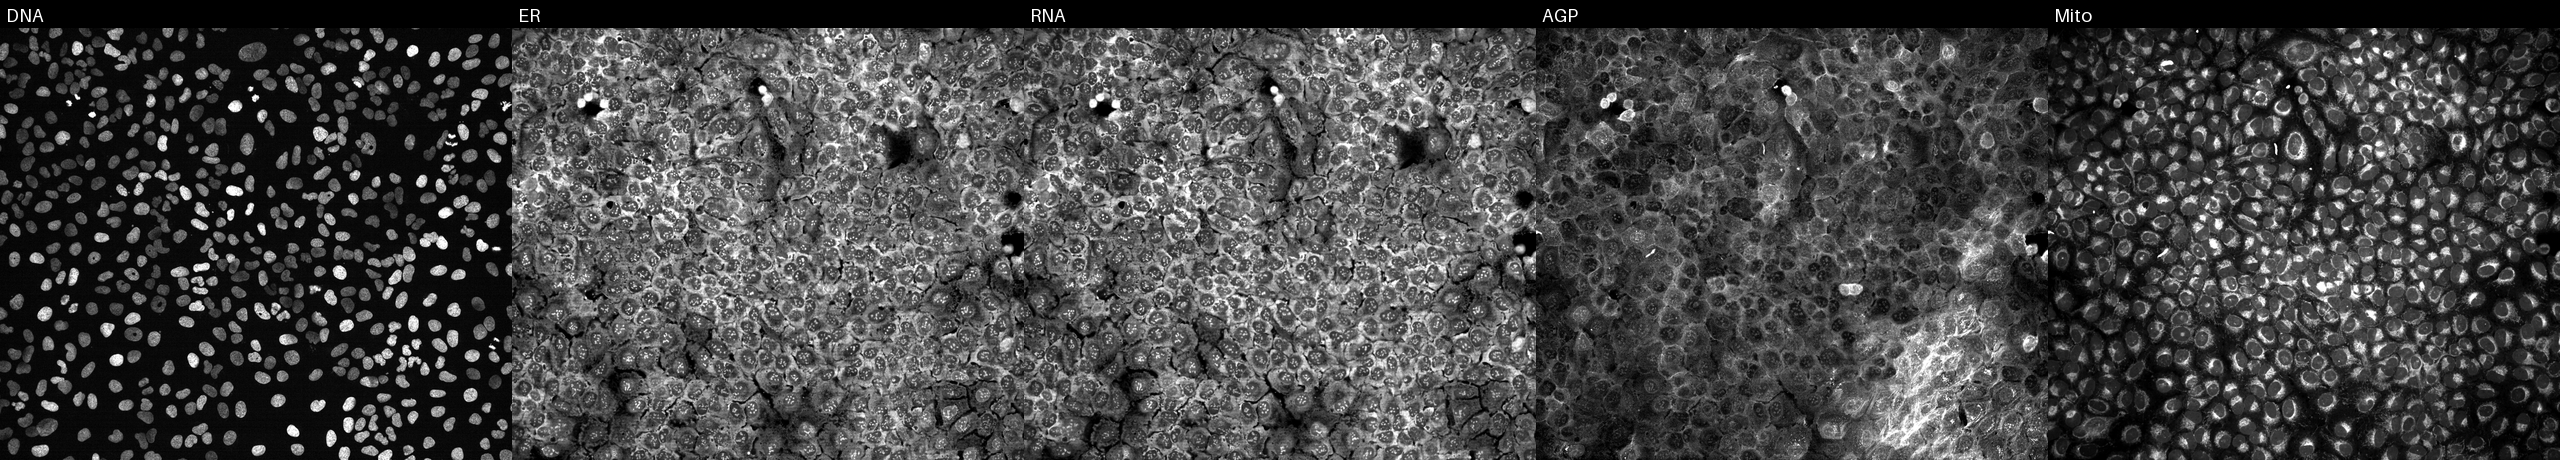
Five-channel Cell Painting image of U2OS cells following CRISPR knockout of SDSL. The five panels, left to right, show DNA, ER, RNA, AGP, and Mito.